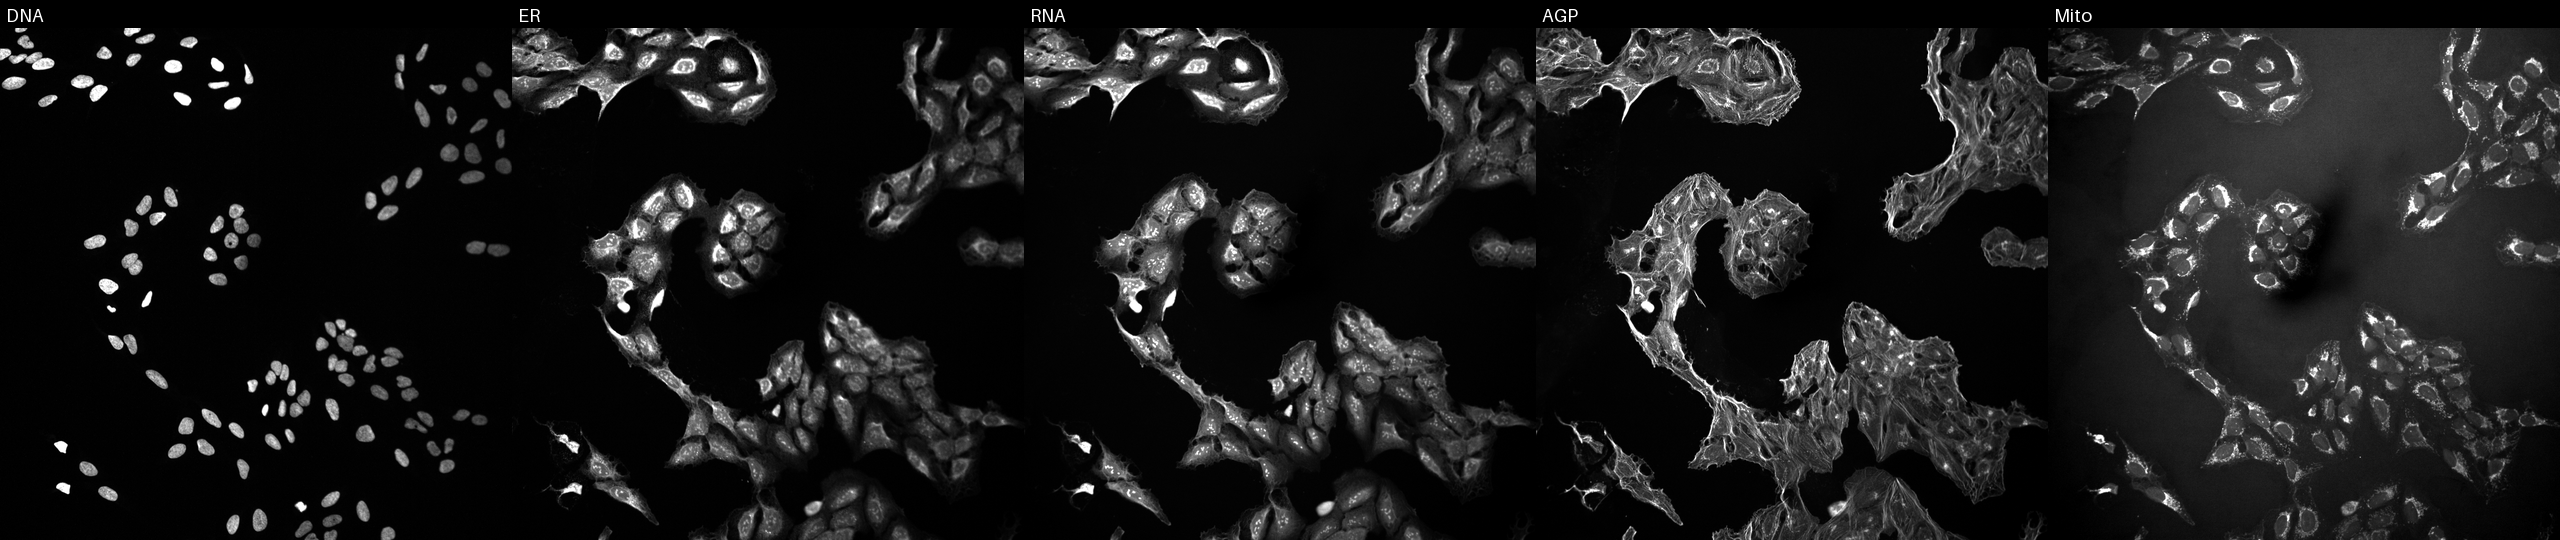
This image strip shows the five Cell Painting channels for a single field of U2OS cells exposed to a small-molecule compound (JUMP id JCP2022_038675). Panels show, left to right, DNA (nuclei); ER (endoplasmic reticulum); RNA (nucleoli and cytoplasmic RNA); AGP (actin cytoskeleton, Golgi, and plasma membrane); Mito (mitochondria).